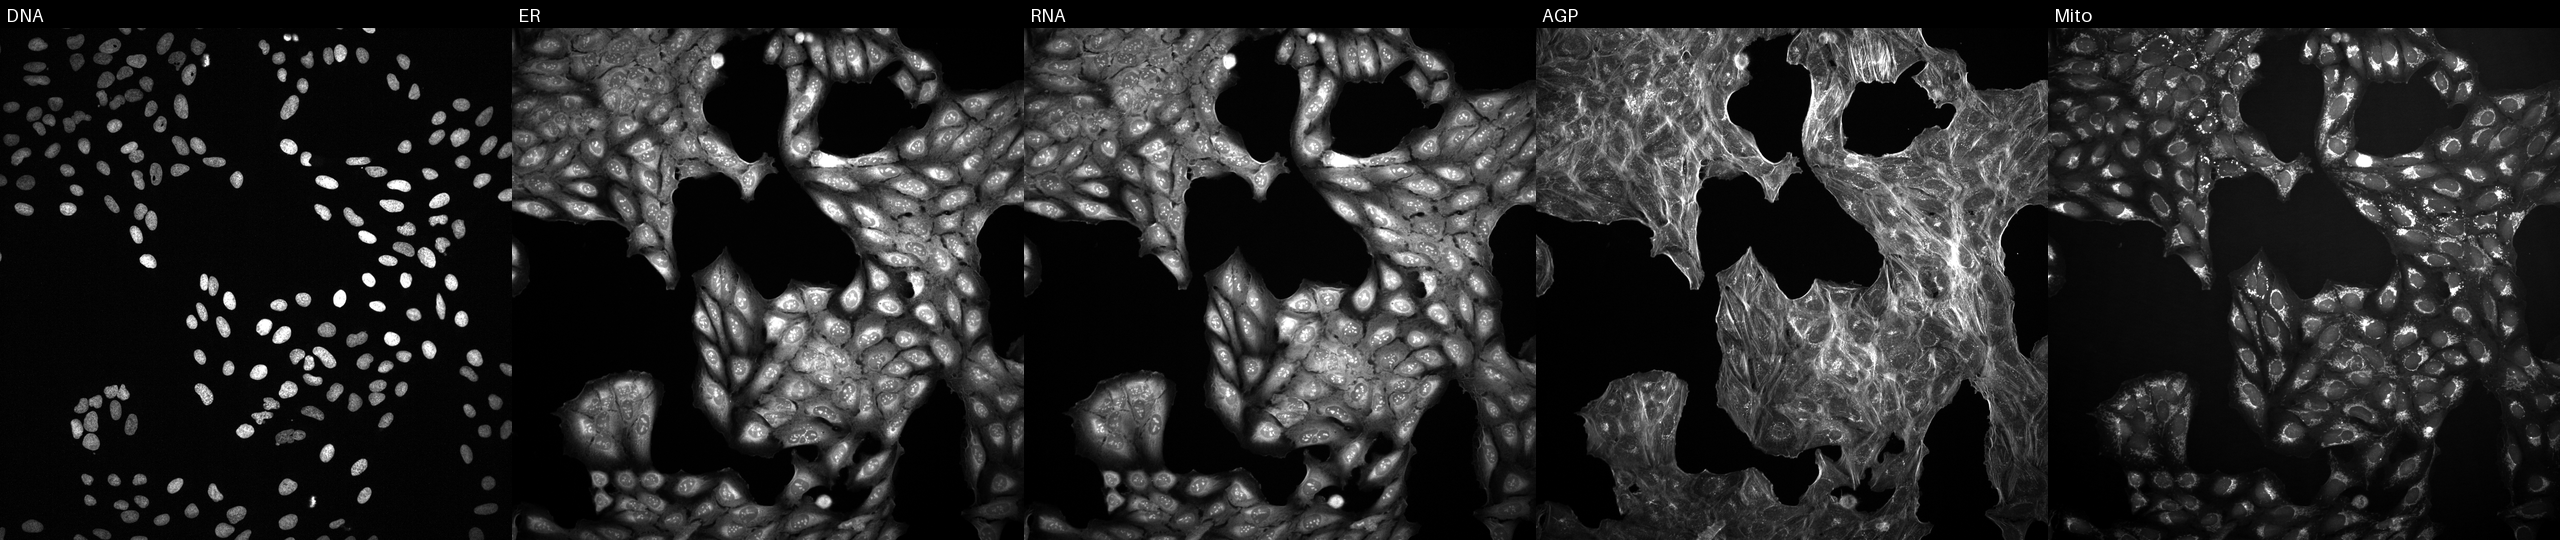
JUMP Cell Painting — TARGET2 plate. U2OS cells treated with DMSO vehicle only (negative control) (JUMP id JCP2022_033924). Panels show, left to right, DNA, ER, RNA, AGP, and Mito.